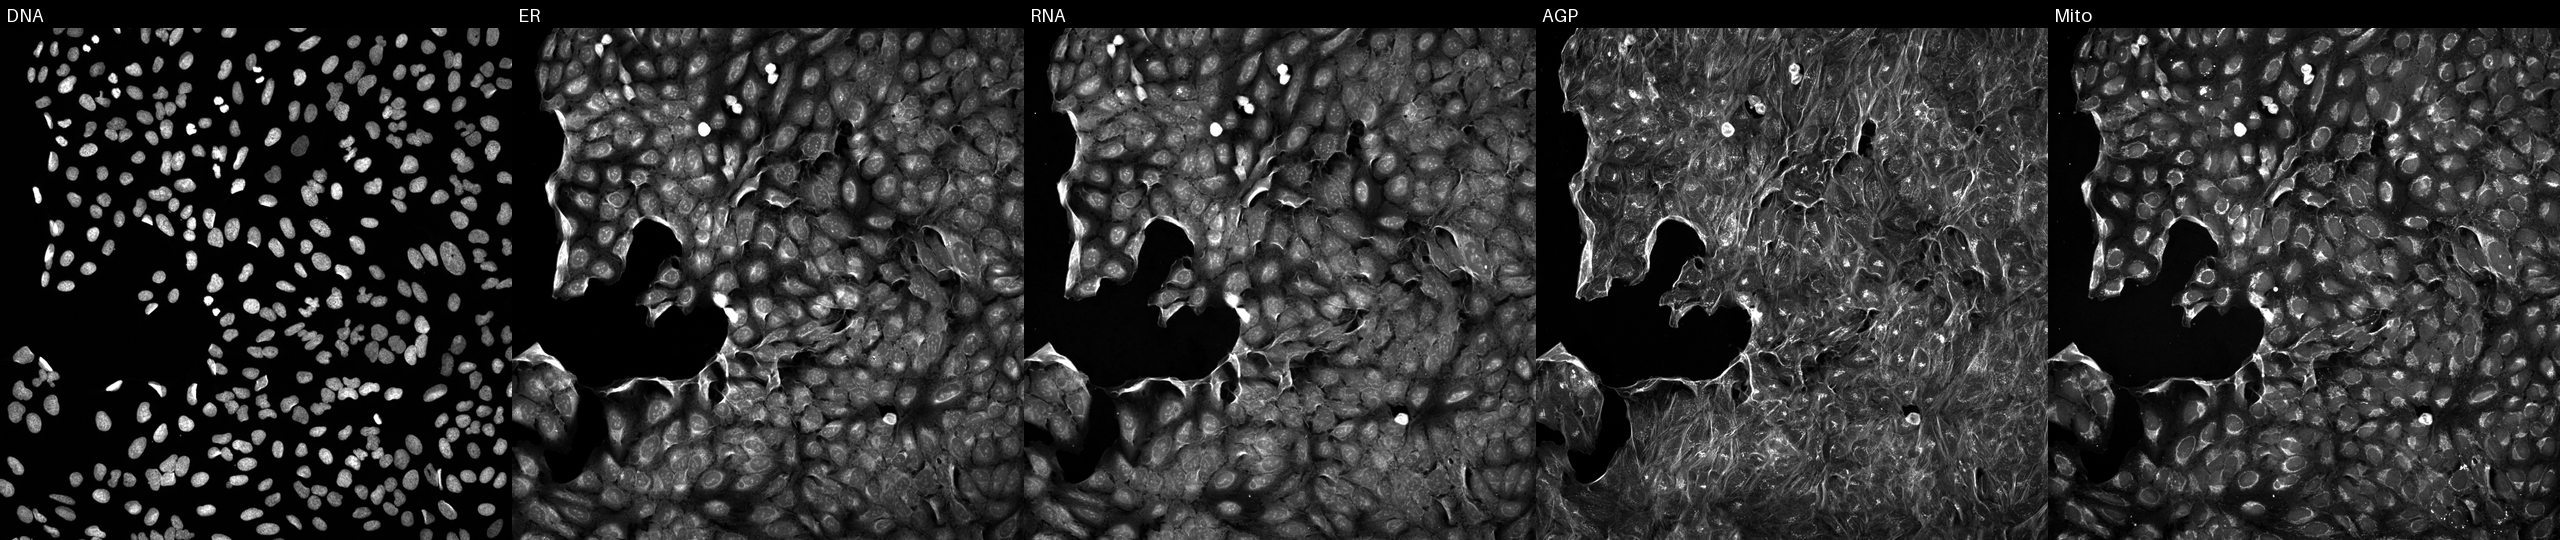
This image strip shows the five Cell Painting channels for a single field of U2OS cells exposed to DMSO alone as a negative control (JUMP id JCP2022_033924). The five panels, left to right, show Hoechst 33342, concanavalin A, SYTO 14, phalloidin and WGA, MitoTracker.